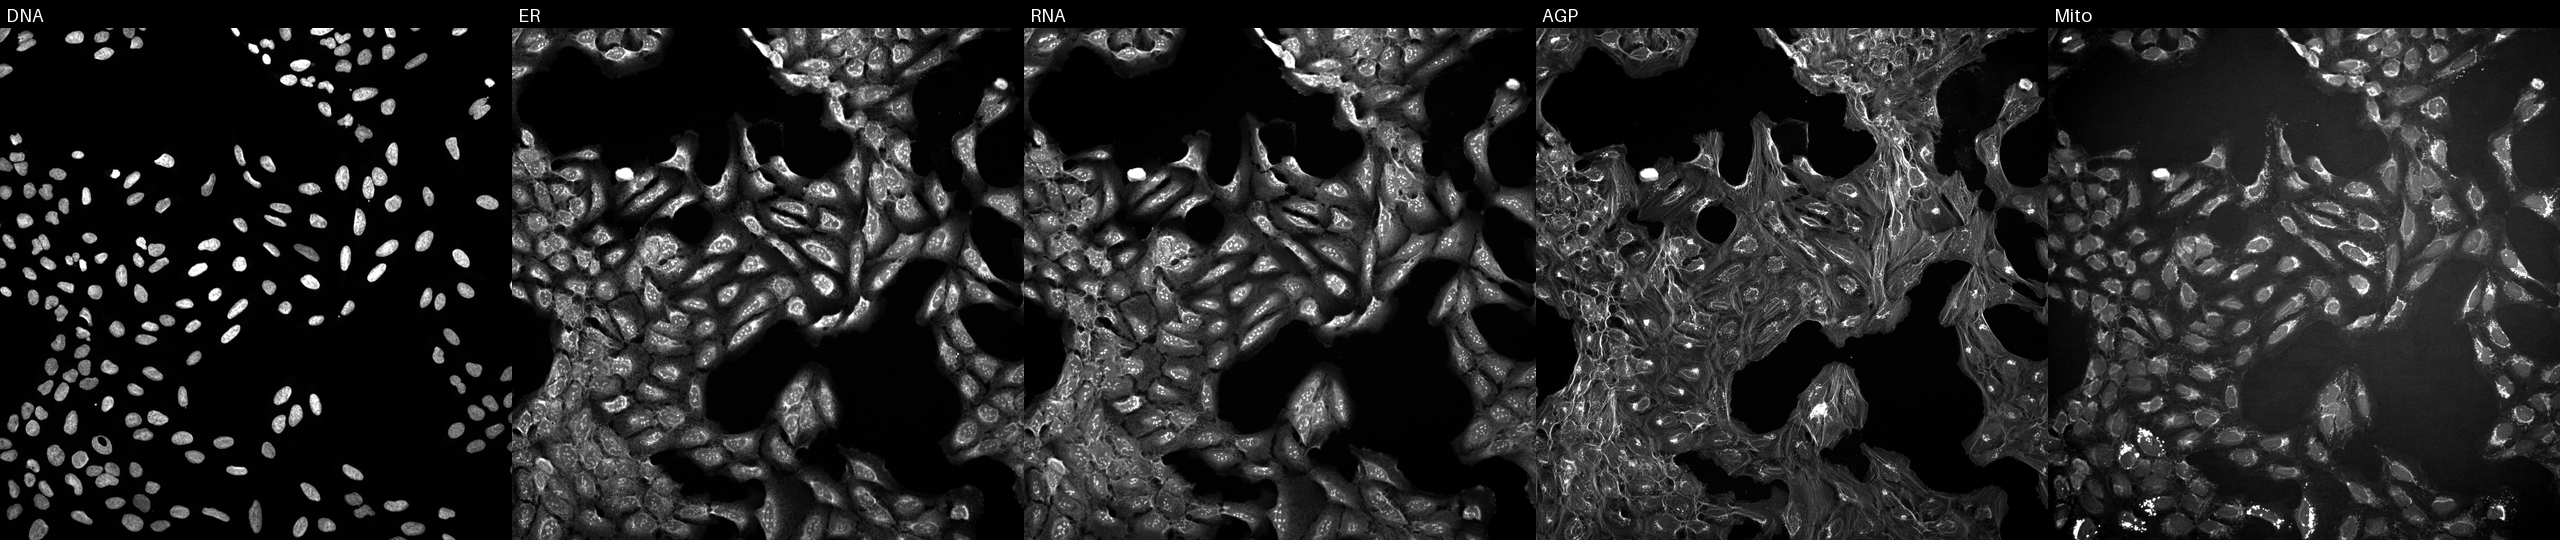
High-content fluorescence microscopy (Cell Painting). Cell line: U2OS. Perturbation: exposed to a small-molecule compound (InChIKey BFPYJYPWLUETFI-UHFFFAOYSA-N) (JUMP id JCP2022_006009). Channels (left→right): DNA, ER, RNA, AGP, and Mito. Source 10, plate Dest210531-152324, well A18.